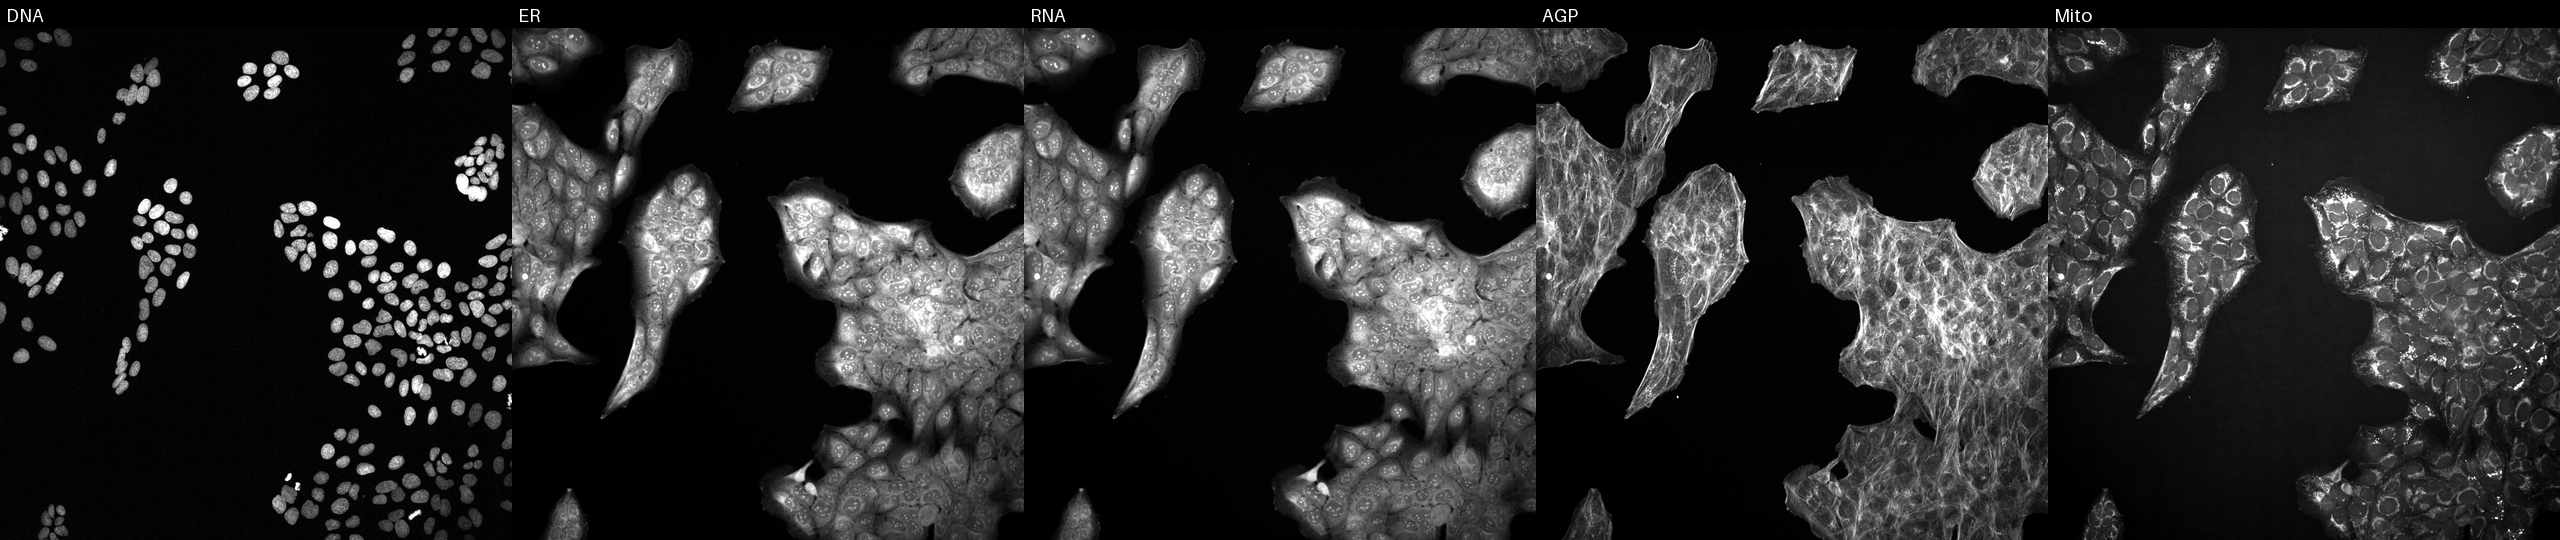
JUMP Cell Painting — COMPOUND plate. U2OS cells treated with LY2109761 (positive-control compound). Channels (left→right): Hoechst 33342, concanavalin A, SYTO 14, phalloidin and WGA, MitoTracker.